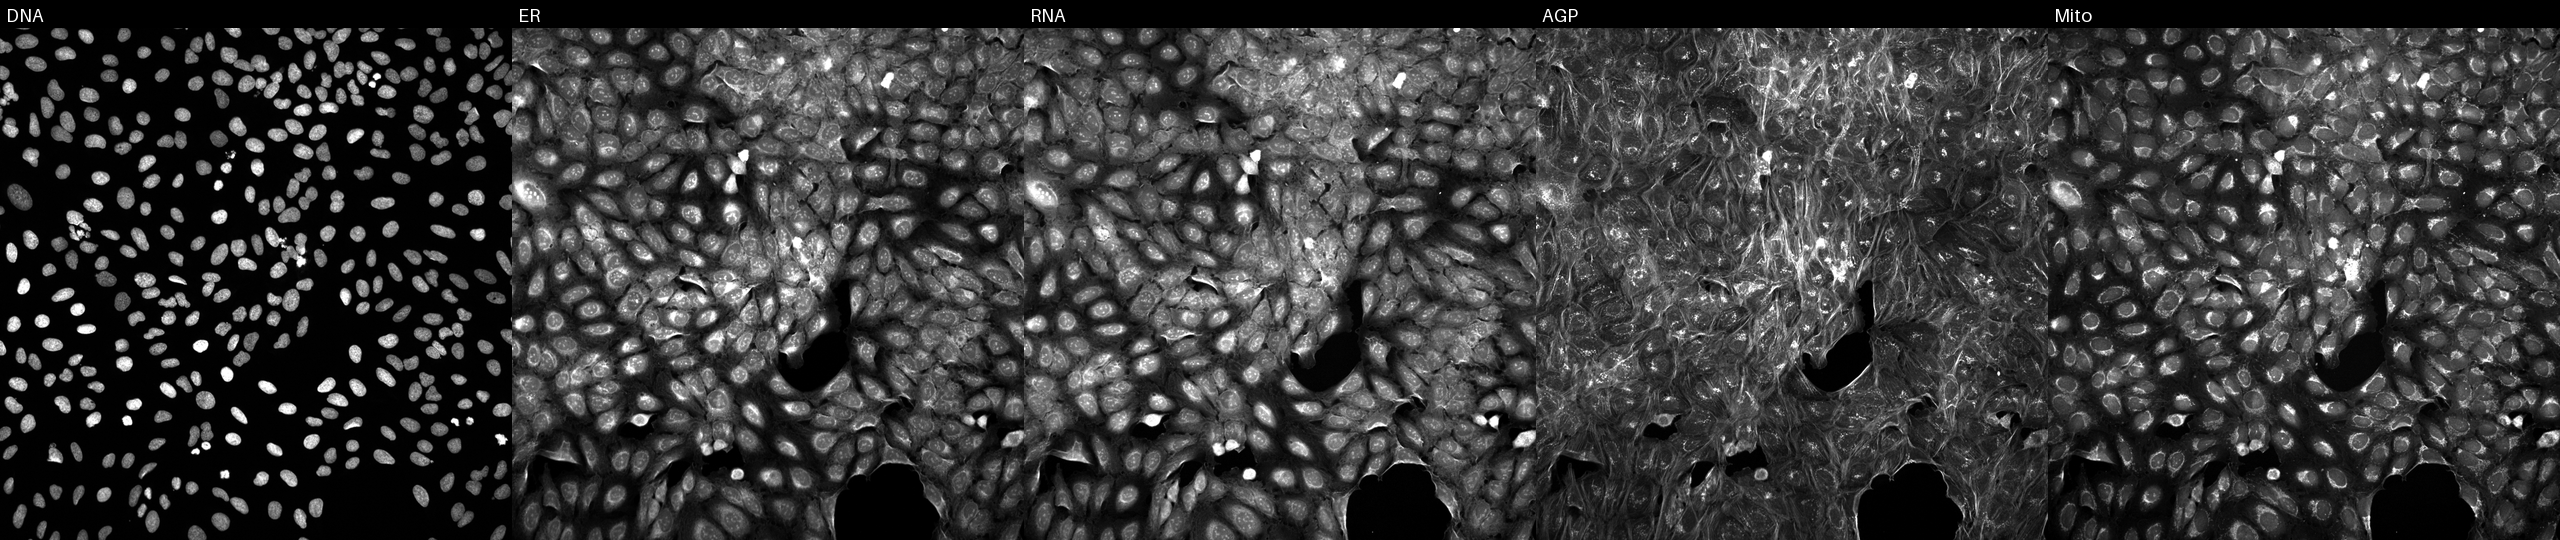
Channels (left→right): DNA, ER, RNA, AGP, and Mito. U2OS osteosarcoma cells treated with a small-molecule compound (InChIKey HSUGRBWQSSZJOP-UHFFFAOYSA-N). Cell Painting assay, JUMP-CP dataset.